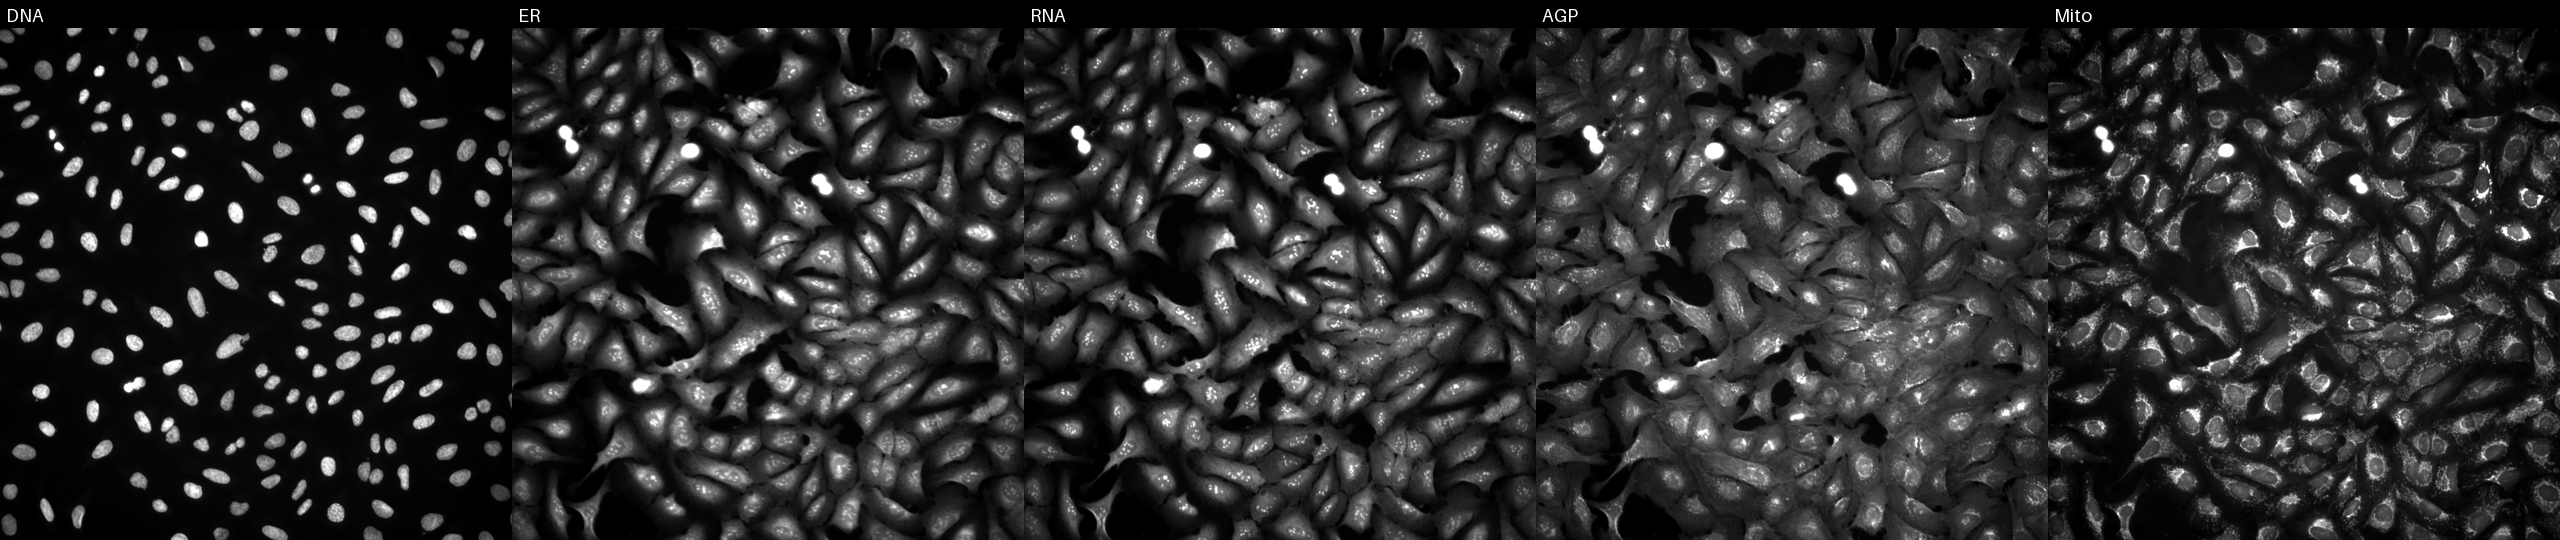
The five panels, left to right, show DNA, ER, RNA, AGP, and Mito. U2OS osteosarcoma cells transduced with an ORF construct for RPL32. Cell Painting assay, JUMP-CP dataset.